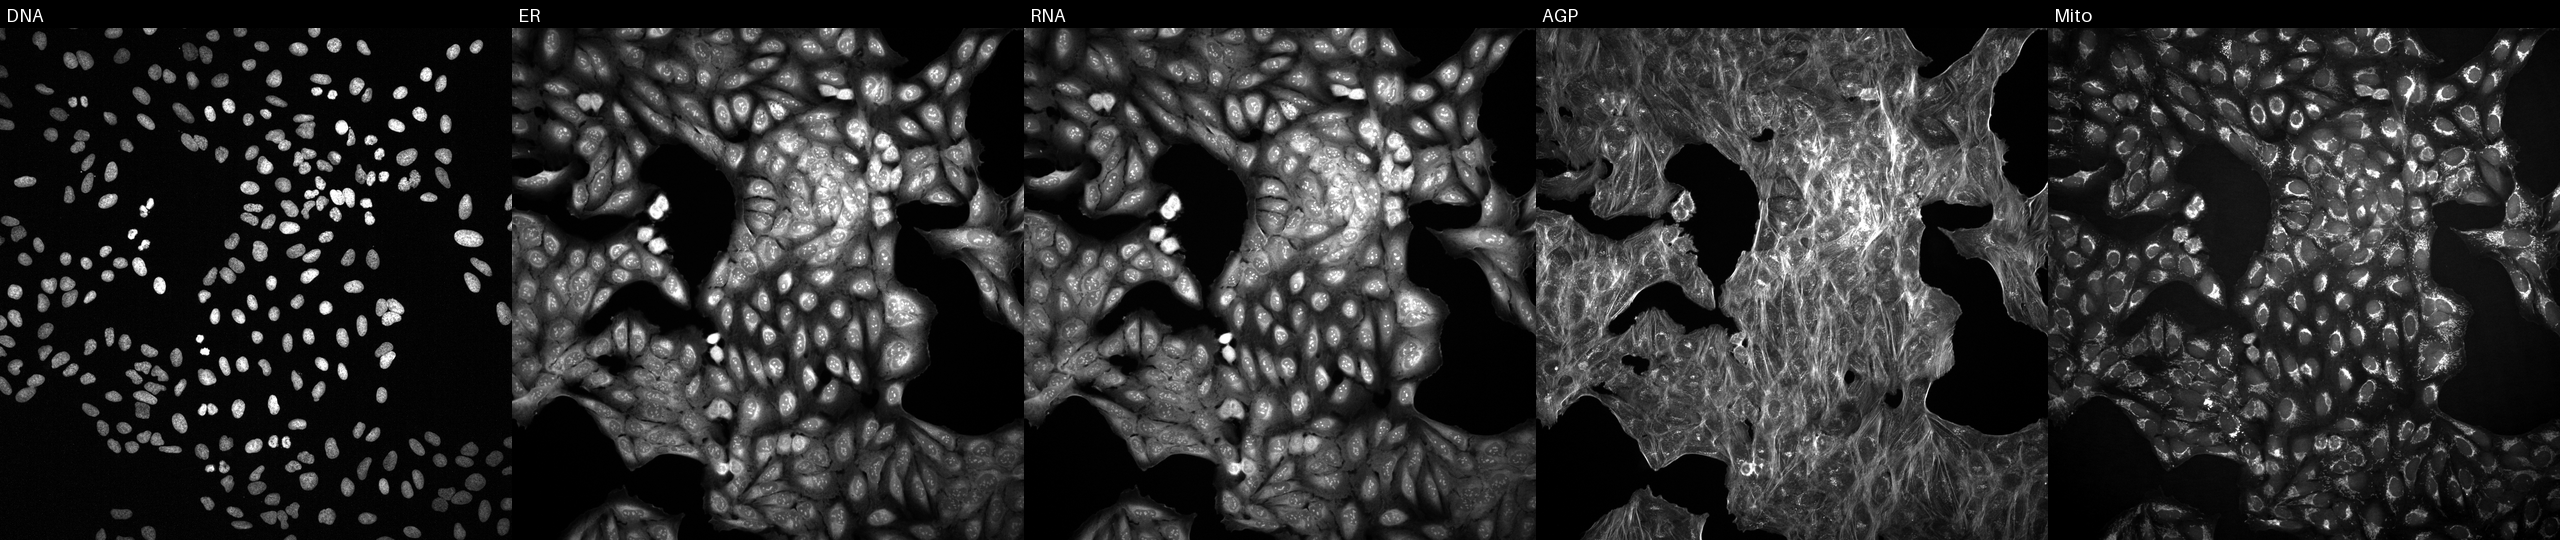
Panels show, left to right, DNA (nuclei); ER (endoplasmic reticulum); RNA (nucleoli and cytoplasmic RNA); AGP (actin cytoskeleton, Golgi, and plasma membrane); Mito (mitochondria). U2OS osteosarcoma cells with an unidentified perturbation (not annotated in JUMP metadata). Cell Painting assay, JUMP-CP dataset. Source 2, plate 1053601756, well H05.